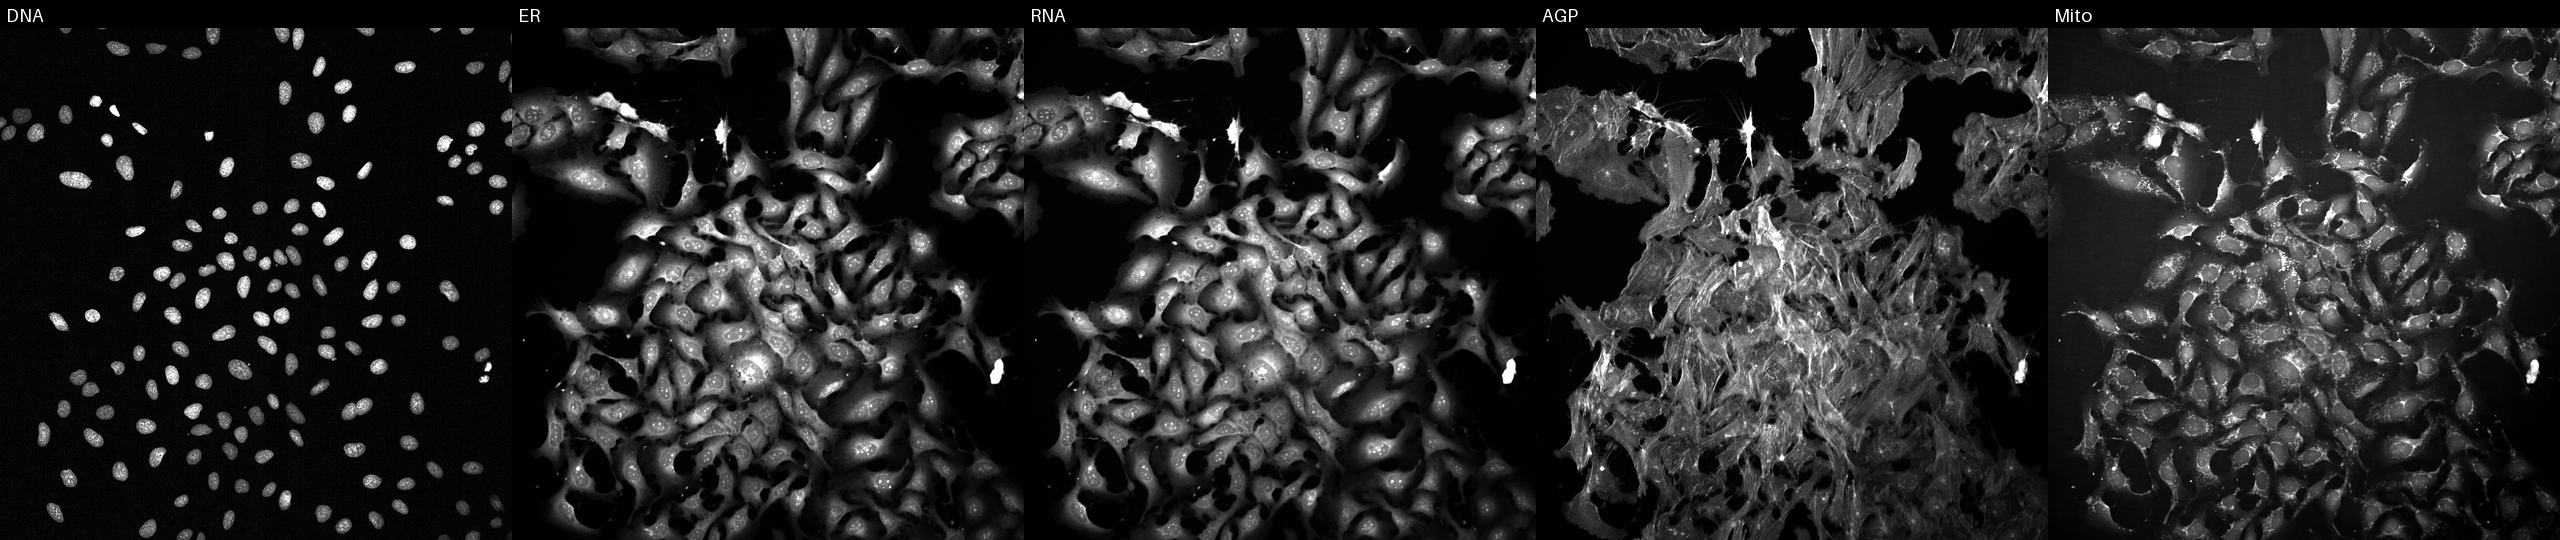
U2OS cells, Cell Painting assay, treated with FK-866 (positive-control compound) (JUMP id JCP2022_046054). Channels (left→right): DNA (nuclei); ER (endoplasmic reticulum); RNA (nucleoli and cytoplasmic RNA); AGP (actin cytoskeleton, Golgi, and plasma membrane); Mito (mitochondria). Each panel is percentile-stretched 16-bit fluorescence. Source 2, plate 1053601756, well H24.